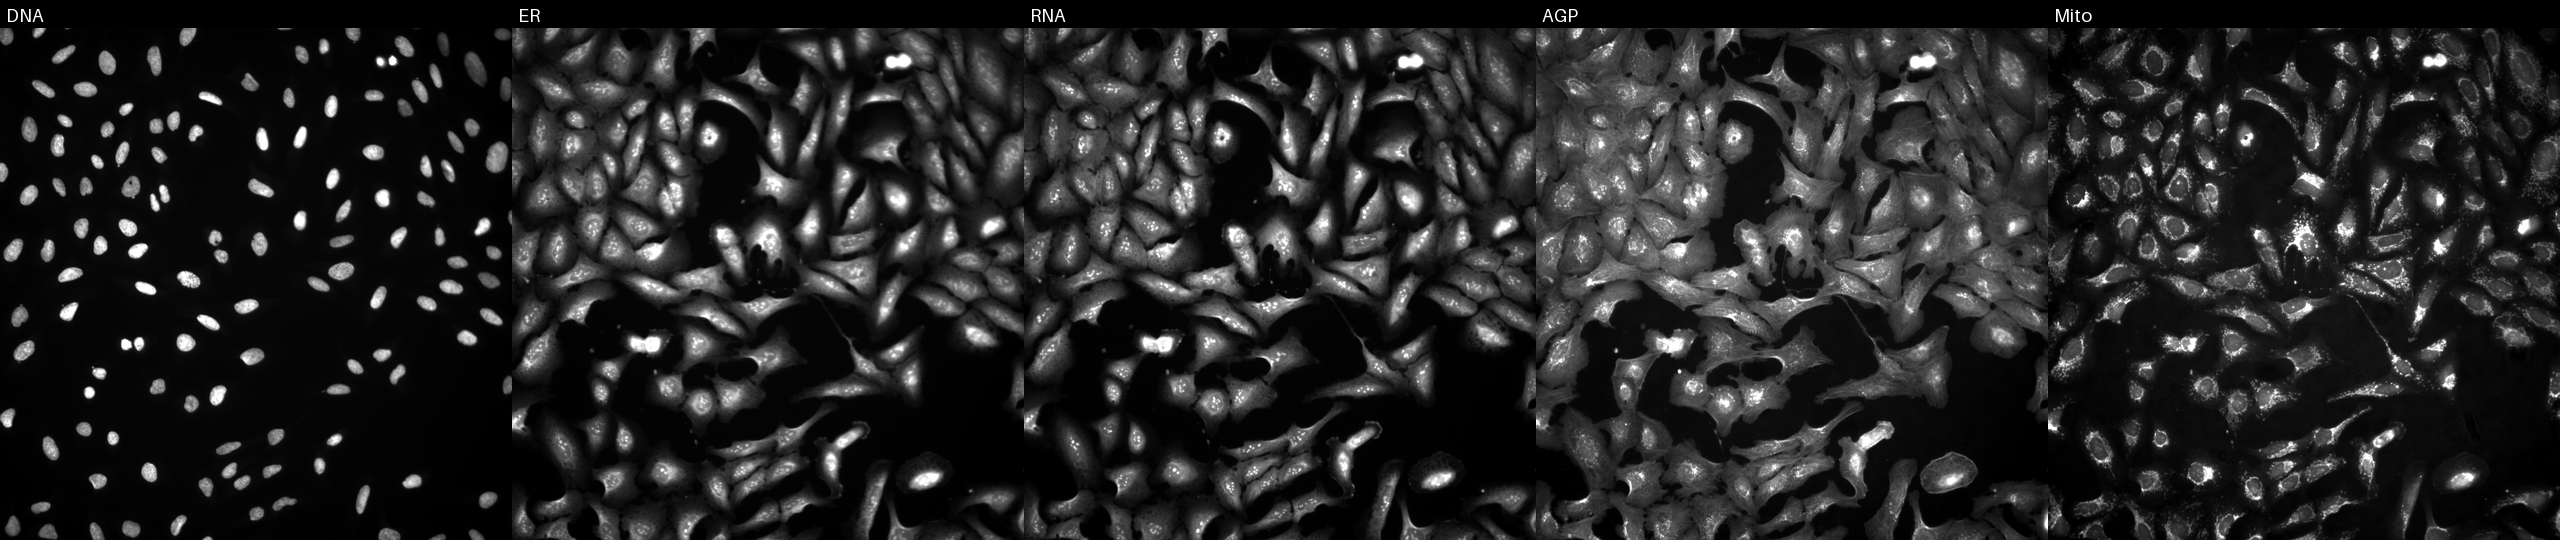
From left to right: DNA, ER, RNA, AGP, and Mito. U2OS osteosarcoma cells overexpressing ALDH2 via ORF transduction (JUMP id JCP2022_900043). Cell Painting assay, JUMP-CP dataset.